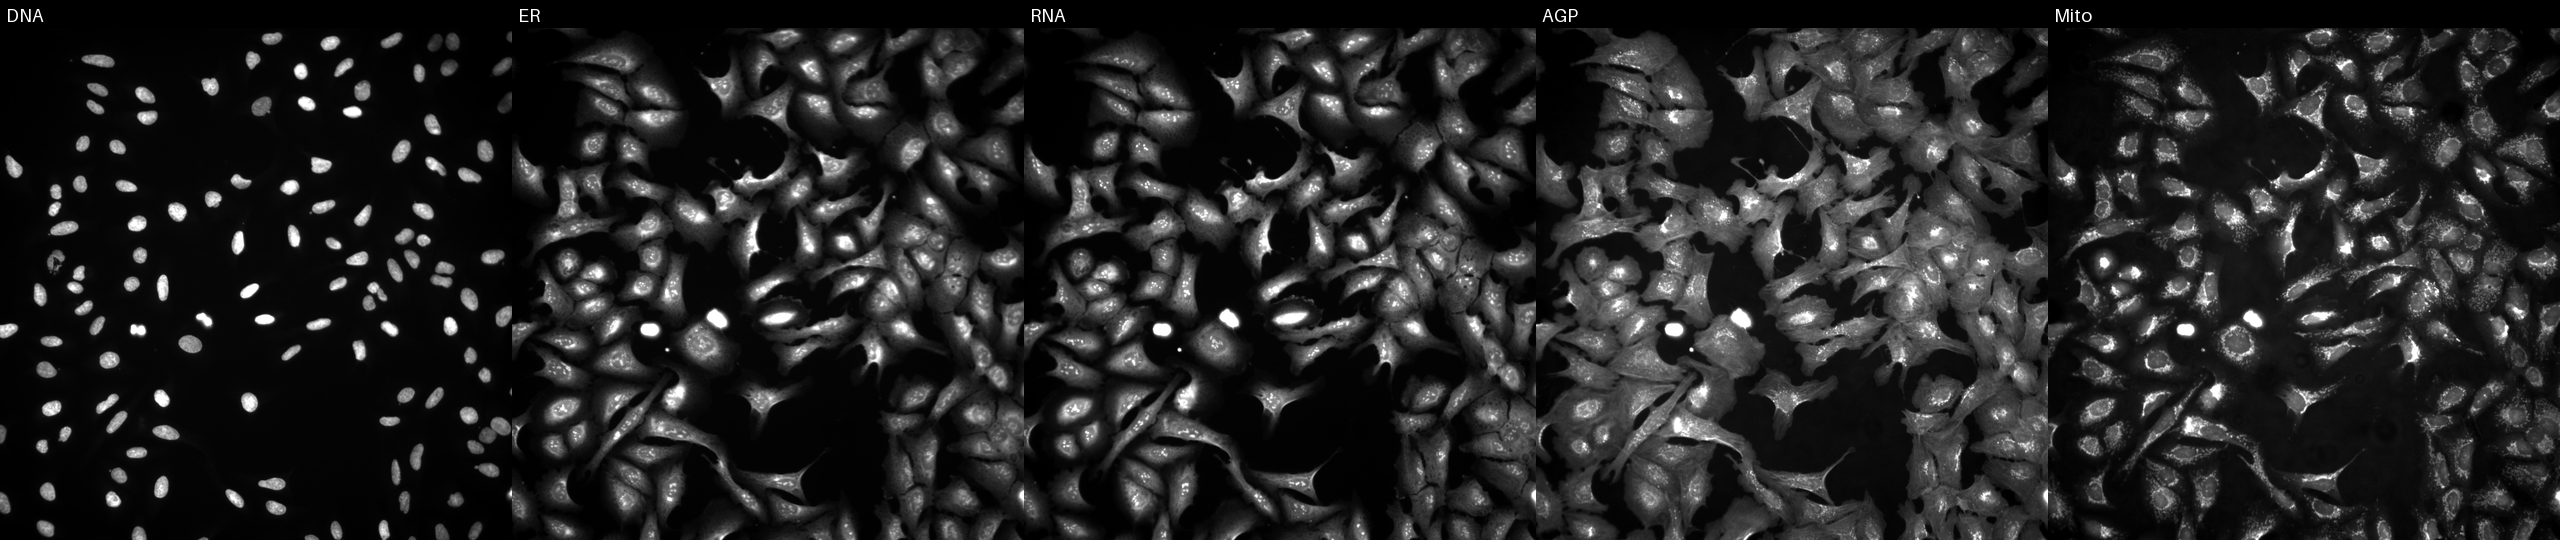
High-content fluorescence microscopy (Cell Painting). Cell line: U2OS. Perturbation: overexpressing CCL3L1 via ORF transduction. Panels show, left to right, Hoechst 33342, concanavalin A, SYTO 14, phalloidin and WGA, MitoTracker. Source 4, plate BR00124787, well E18.